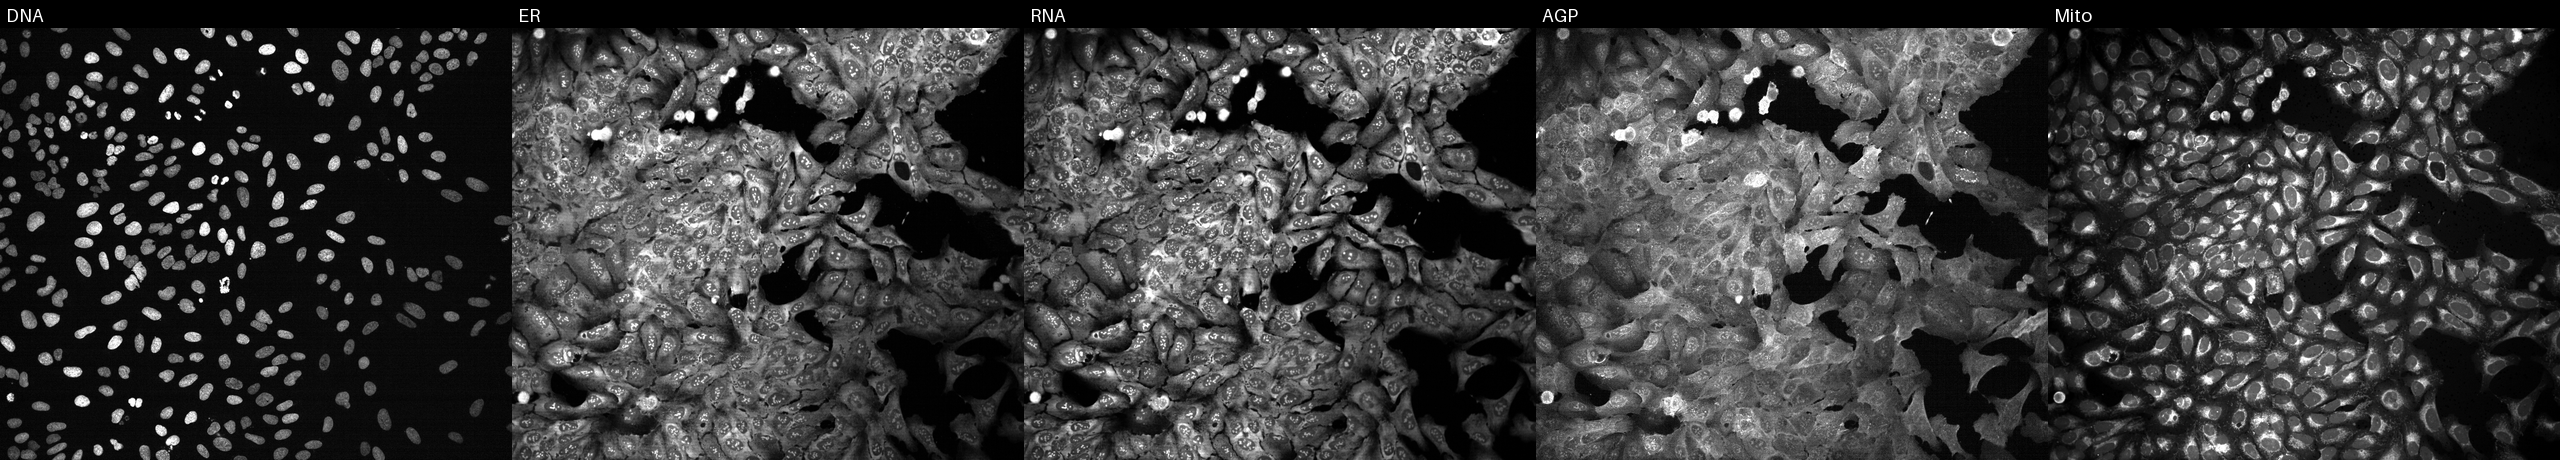
High-content fluorescence microscopy (Cell Painting). Cell line: U2OS. Perturbation: CRISPR-edited to disrupt APOF (JUMP id JCP2022_800528). From left to right: DNA, ER, RNA, AGP, and Mito.